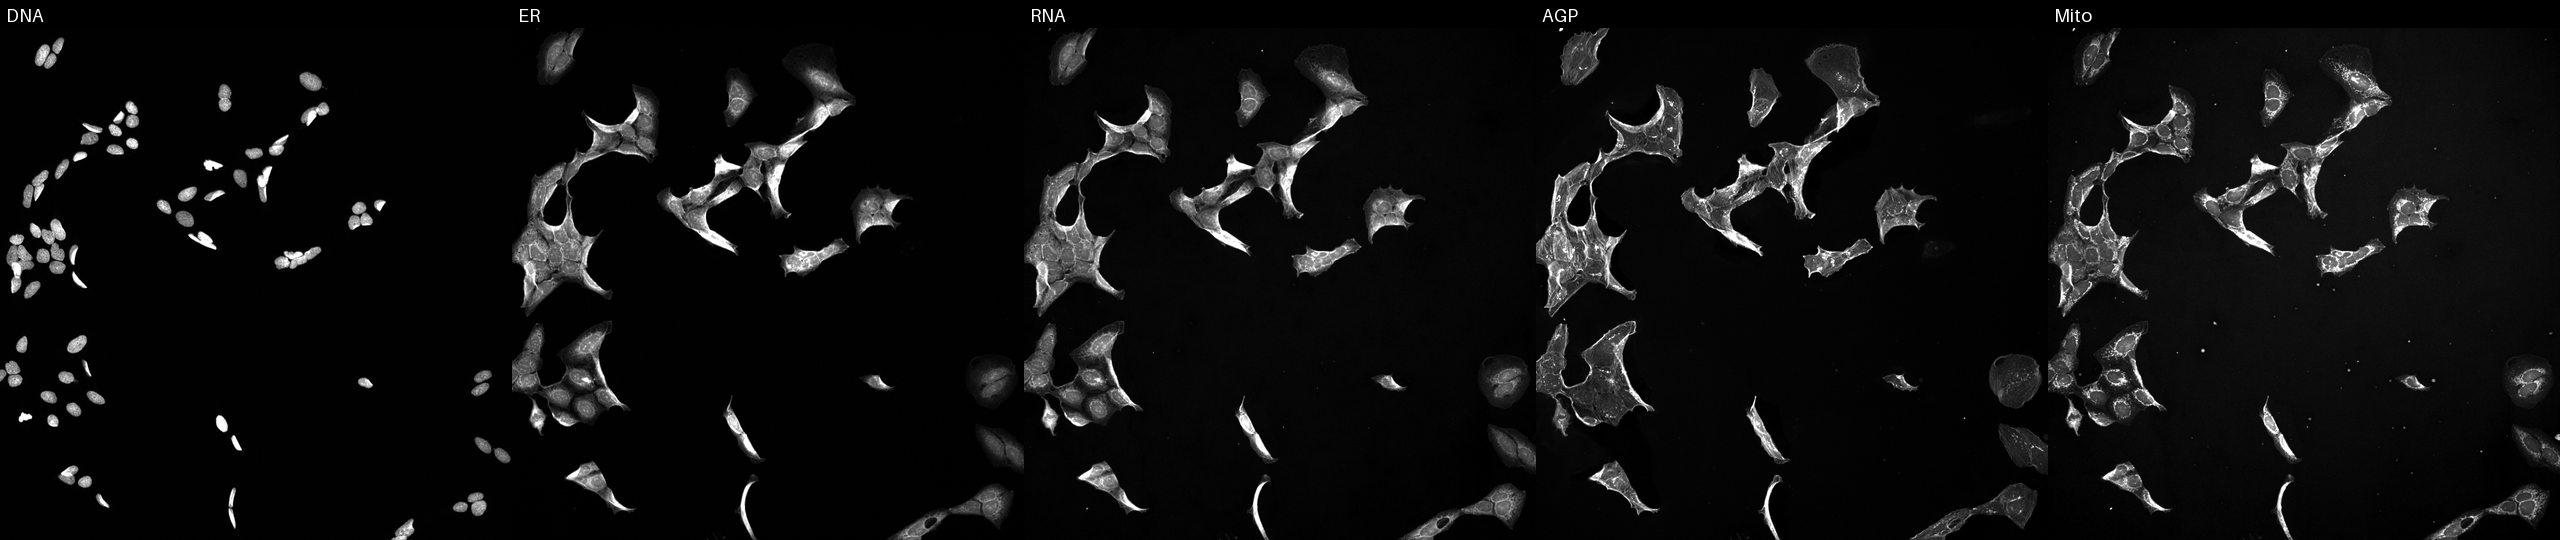
Panels show, left to right, DNA, ER, RNA, AGP, and Mito. U2OS osteosarcoma cells exposed to a small-molecule compound (InChIKey NVRXTLZYXZNATH-UHFFFAOYSA-N) (JUMP id JCP2022_061654). Cell Painting assay, JUMP-CP dataset.